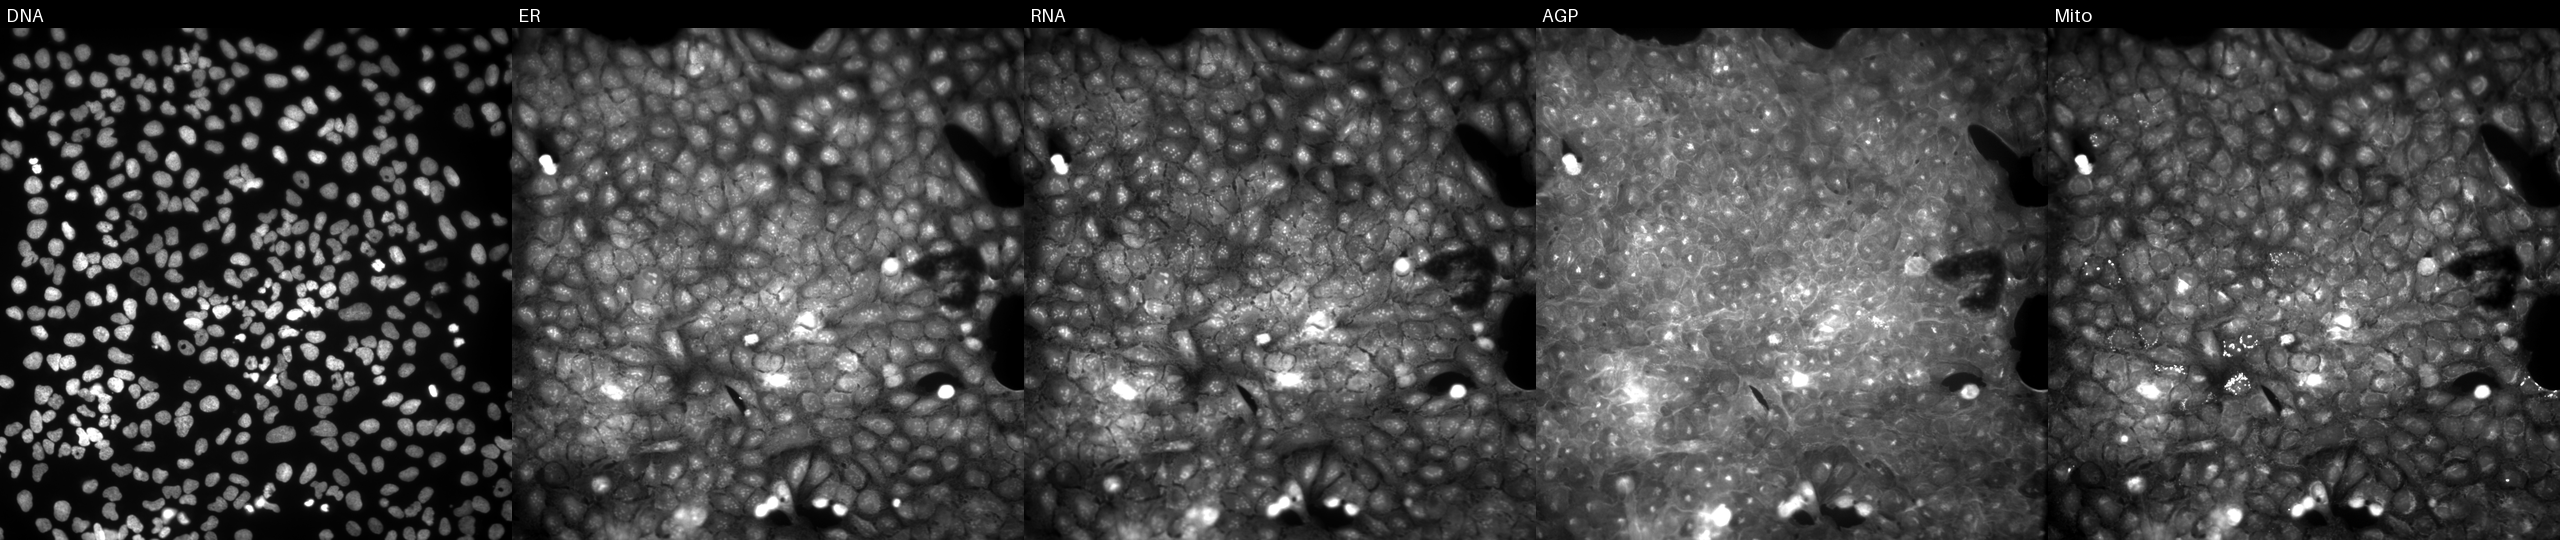
Five-channel Cell Painting image of U2OS cells perturbed with a small-molecule compound. Panels show, left to right, DNA, ER, RNA, AGP, and Mito.